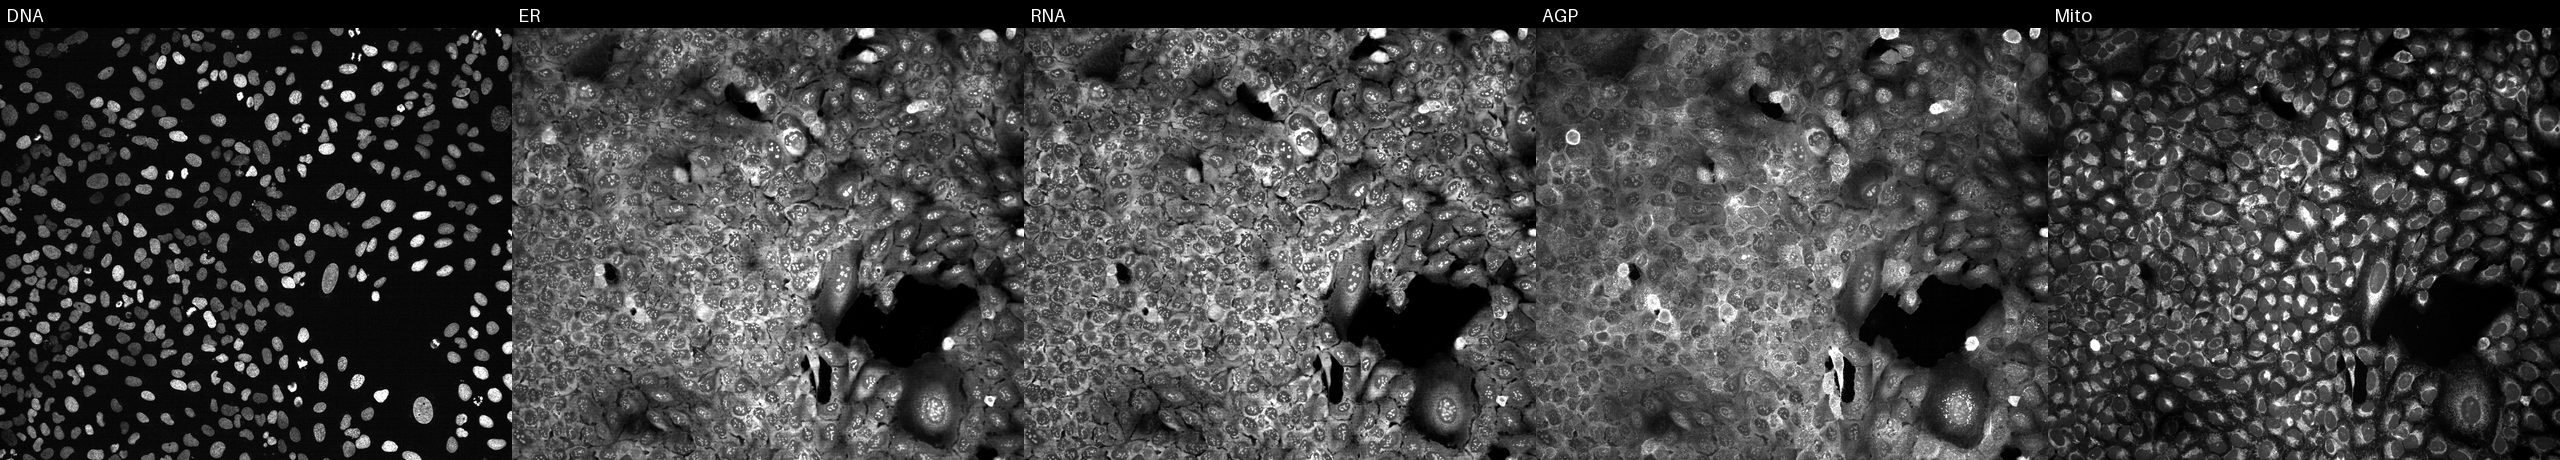
Panels show, left to right, DNA (nuclei); ER (endoplasmic reticulum); RNA (nucleoli and cytoplasmic RNA); AGP (actin cytoskeleton, Golgi, and plasma membrane); Mito (mitochondria). U2OS osteosarcoma cells with SLC38A1 knocked out by CRISPR. Cell Painting assay, JUMP-CP dataset.